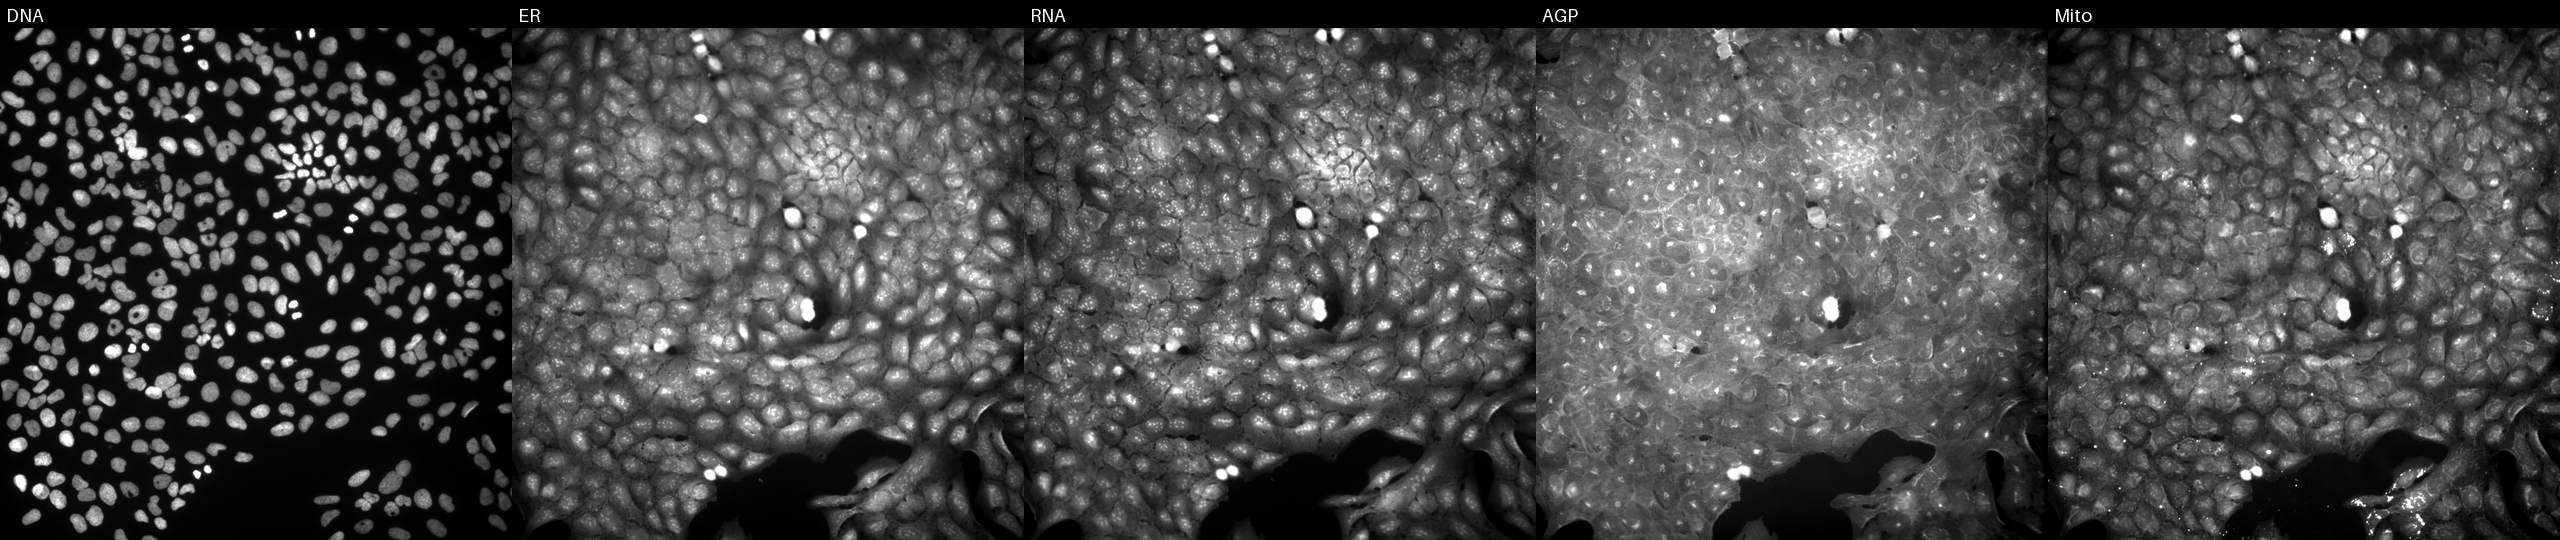
JUMP Cell Painting — COMPOUND plate. U2OS cells perturbed with a small-molecule compound (InChIKey LXTRSEMJAYESTO-UHFFFAOYSA-N) (JUMP id JCP2022_052395). From left to right: DNA (nuclei); ER (endoplasmic reticulum); RNA (nucleoli and cytoplasmic RNA); AGP (actin cytoskeleton, Golgi, and plasma membrane); Mito (mitochondria). Source 9, plate GR00003381, well V29.